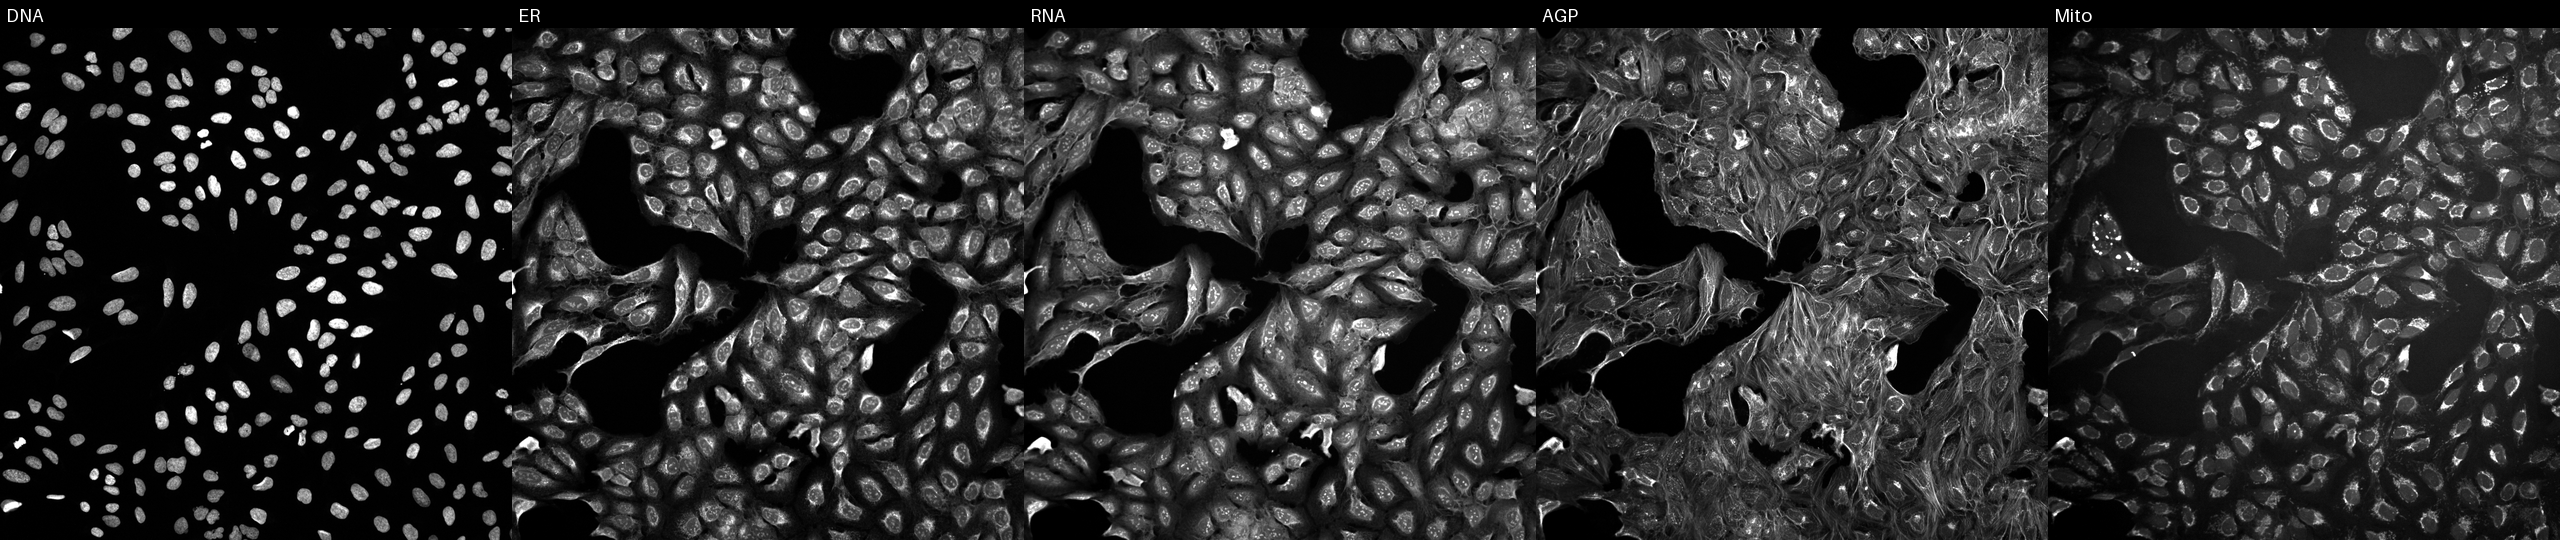
U2OS cells, Cell Painting assay, untreated (empty-well control). Channels (left→right): DNA (nuclei); ER (endoplasmic reticulum); RNA (nucleoli and cytoplasmic RNA); AGP (actin cytoskeleton, Golgi, and plasma membrane); Mito (mitochondria). Each panel is percentile-stretched 16-bit fluorescence.